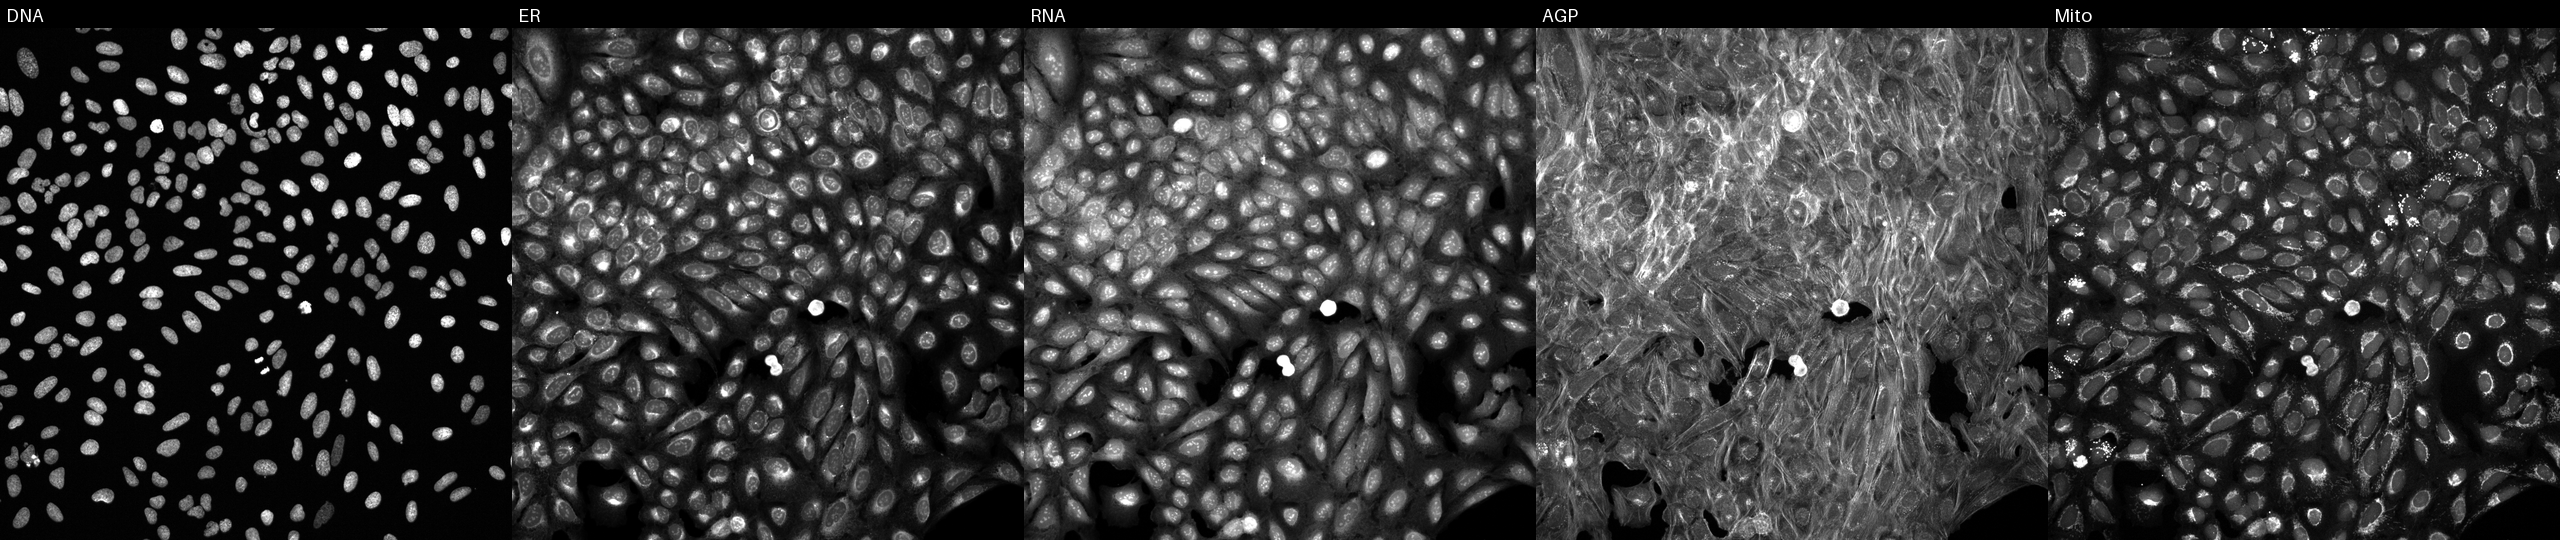
High-content fluorescence microscopy (Cell Painting). Cell line: U2OS. Perturbation: perturbed with a small-molecule compound (InChIKey JFUIMTGOQCQTPF-UHFFFAOYSA-N) [SMILES: O=C(NCCS(=O)(=O)c1ccc(C(F)(F)F)cn1)c1ccc(Cl)cc1]. From left to right: DNA, ER, RNA, AGP, and Mito.